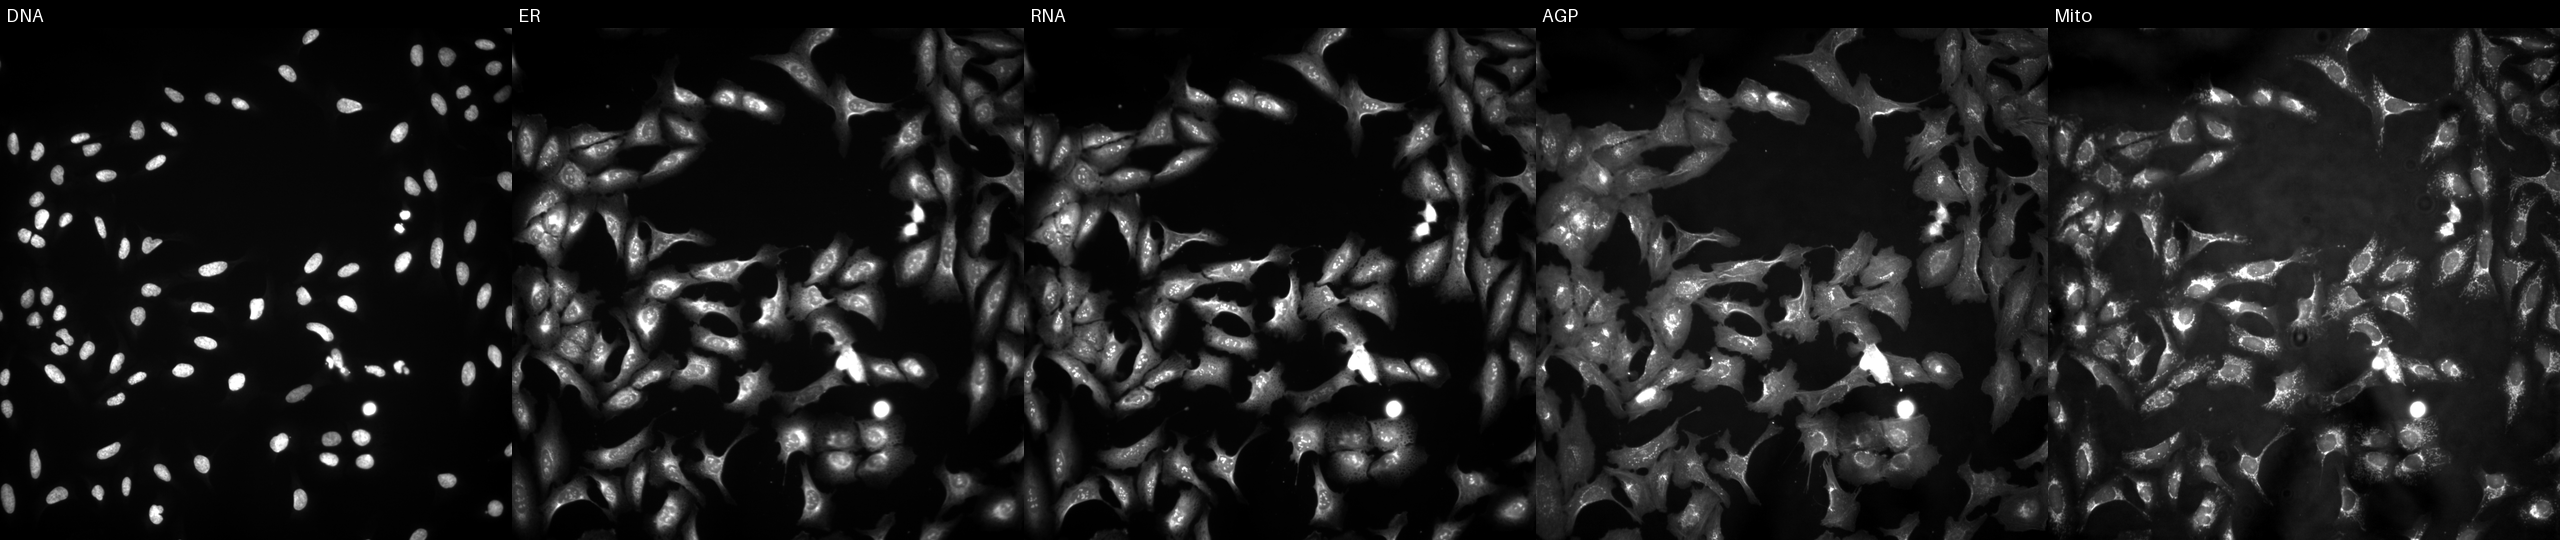
U2OS cells, Cell Painting assay, transduced with an ORF construct for ELAVL2. From left to right: DNA (nuclei); ER (endoplasmic reticulum); RNA (nucleoli and cytoplasmic RNA); AGP (actin cytoskeleton, Golgi, and plasma membrane); Mito (mitochondria). Each panel is percentile-stretched 16-bit fluorescence. Source 4, plate BR00121543, well N19.